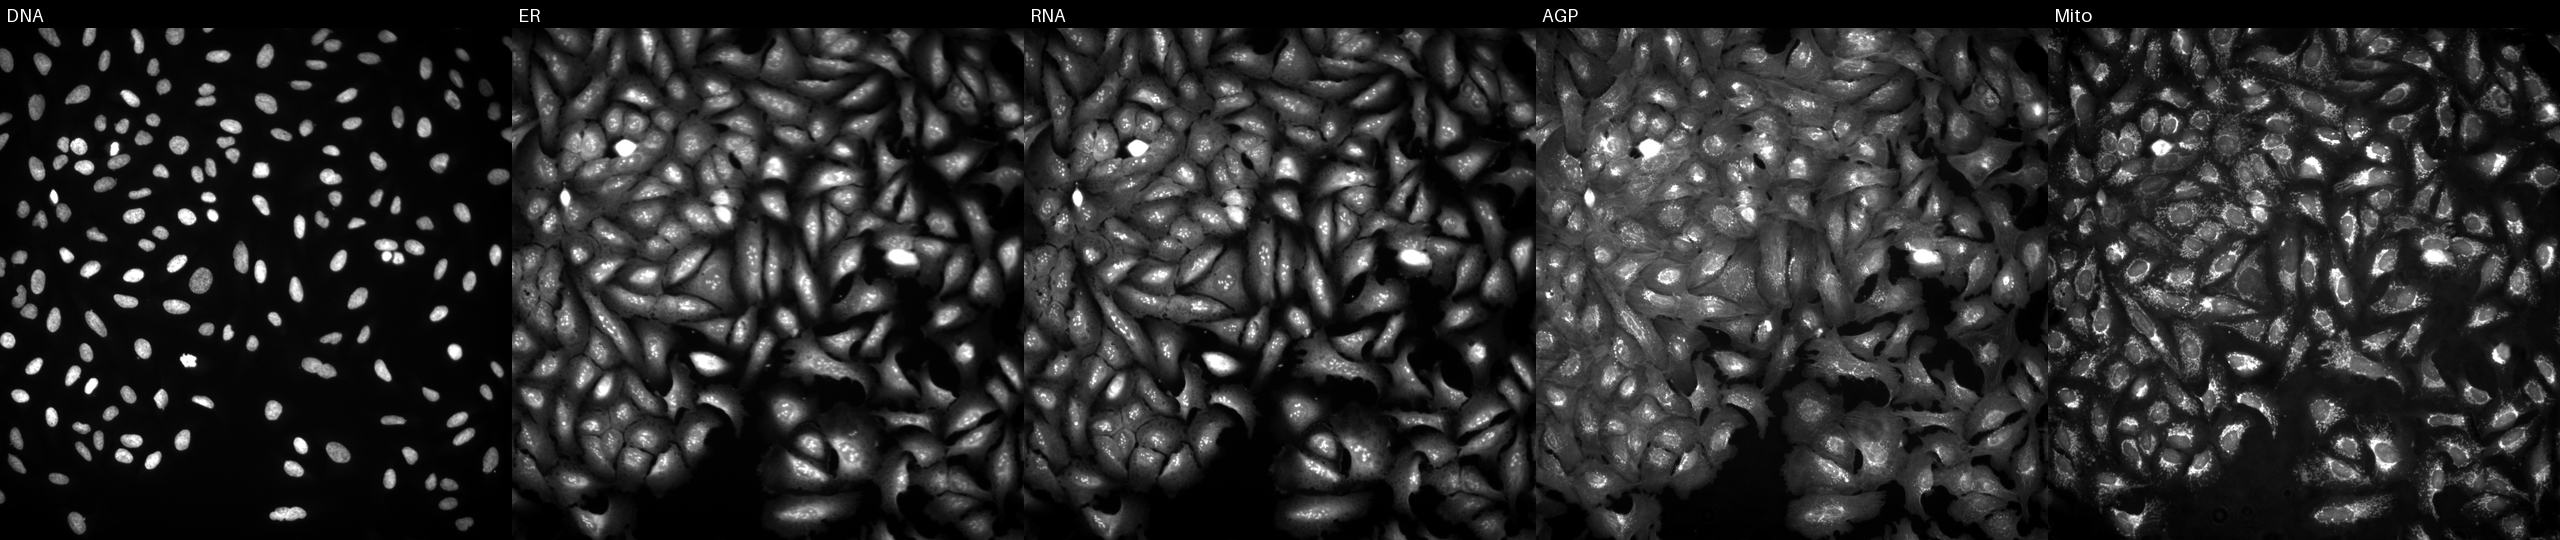
Five-channel Cell Painting image of U2OS cells overexpressing PFN4 via ORF transduction. From left to right: DNA (nuclei); ER (endoplasmic reticulum); RNA (nucleoli and cytoplasmic RNA); AGP (actin cytoskeleton, Golgi, and plasma membrane); Mito (mitochondria).